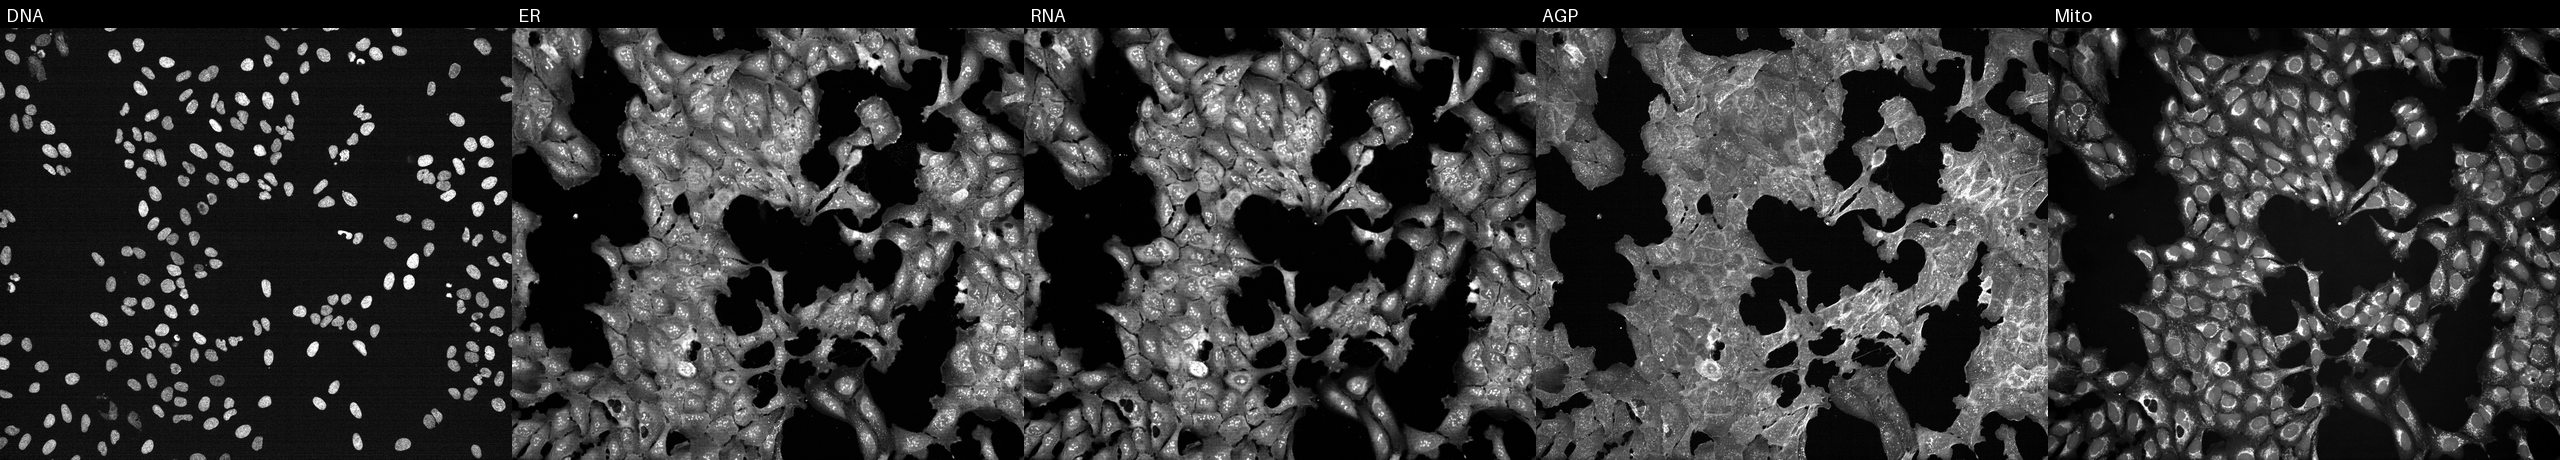
JUMP Cell Painting — TARGET2 plate. U2OS cells treated with DMSO vehicle only (negative control). The five panels, left to right, show DNA (nuclei); ER (endoplasmic reticulum); RNA (nucleoli and cytoplasmic RNA); AGP (actin cytoskeleton, Golgi, and plasma membrane); Mito (mitochondria). Source 7, plate CP3-SC1-25, well E13.